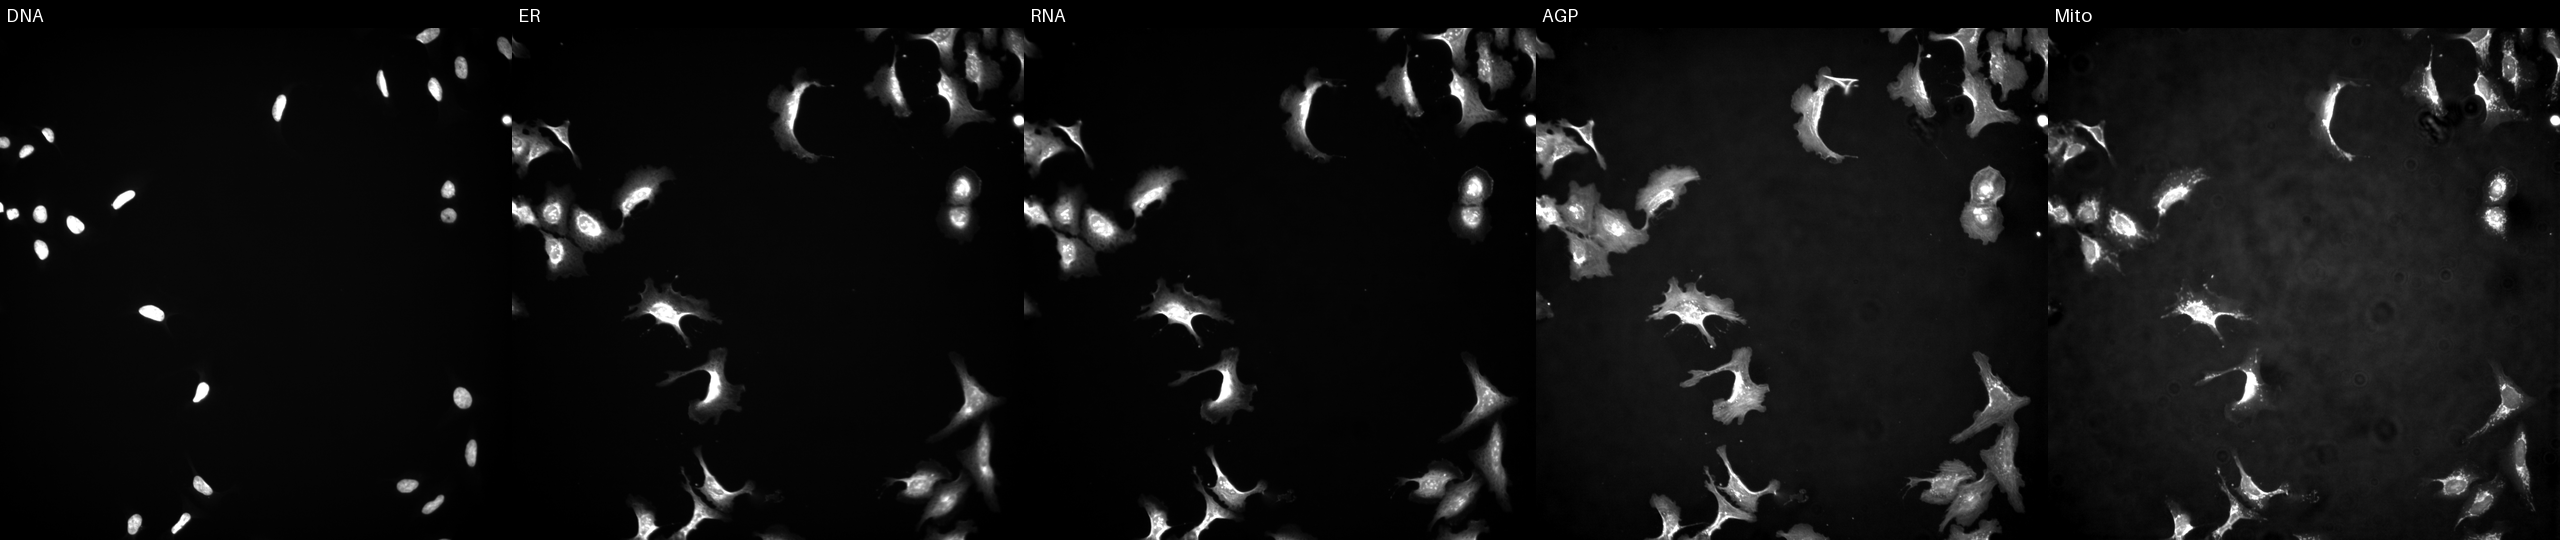
From left to right: DNA, ER, RNA, AGP, and Mito. U2OS osteosarcoma cells overexpressing TNK2 via ORF transduction (JUMP id JCP2022_910692). Cell Painting assay, JUMP-CP dataset.